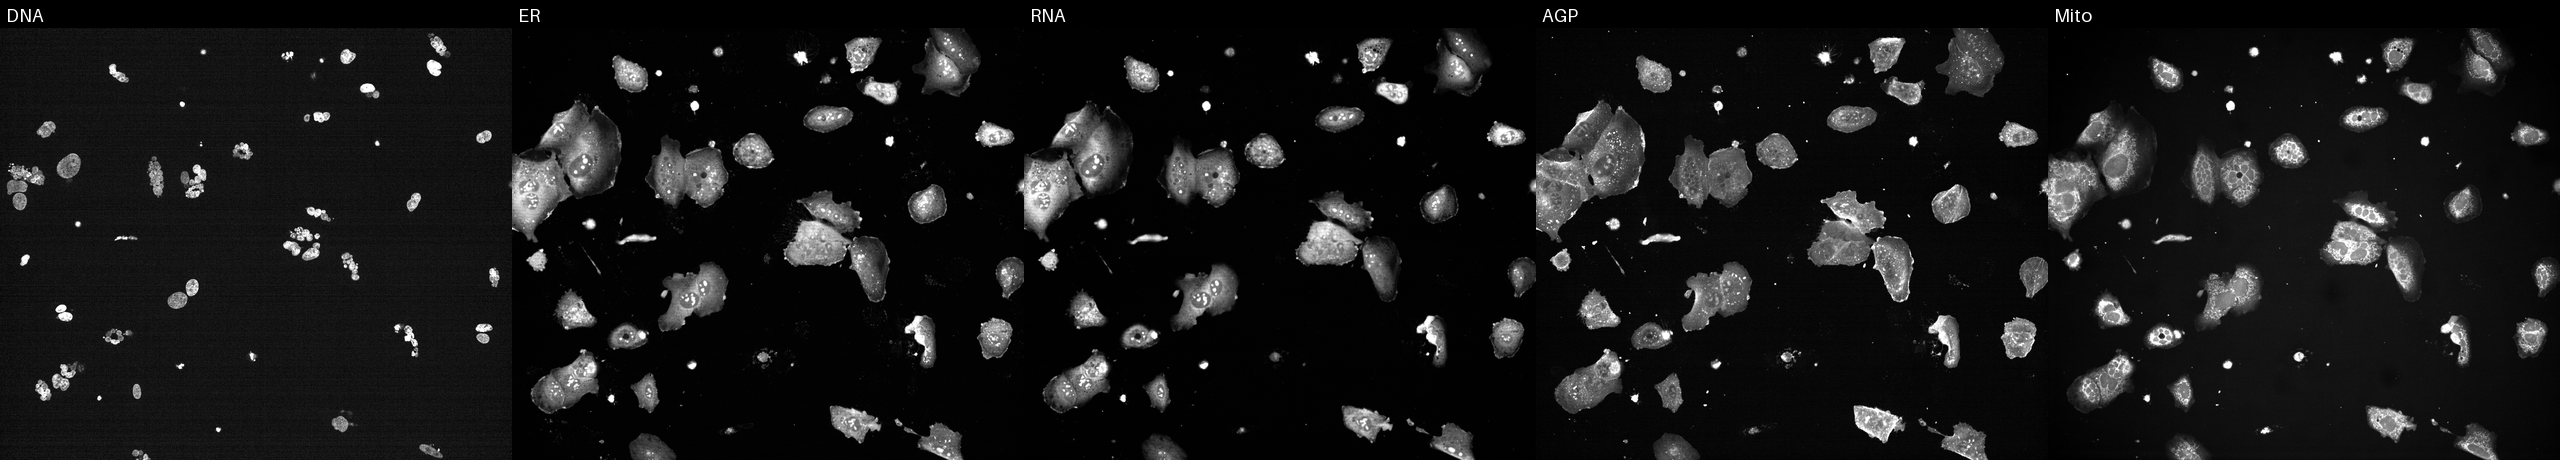
From left to right: DNA, ER, RNA, AGP, and Mito. U2OS osteosarcoma cells perturbed with a small-molecule compound (InChIKey RAOCRURYZCVHMG-UHFFFAOYSA-N). Cell Painting assay, JUMP-CP dataset.